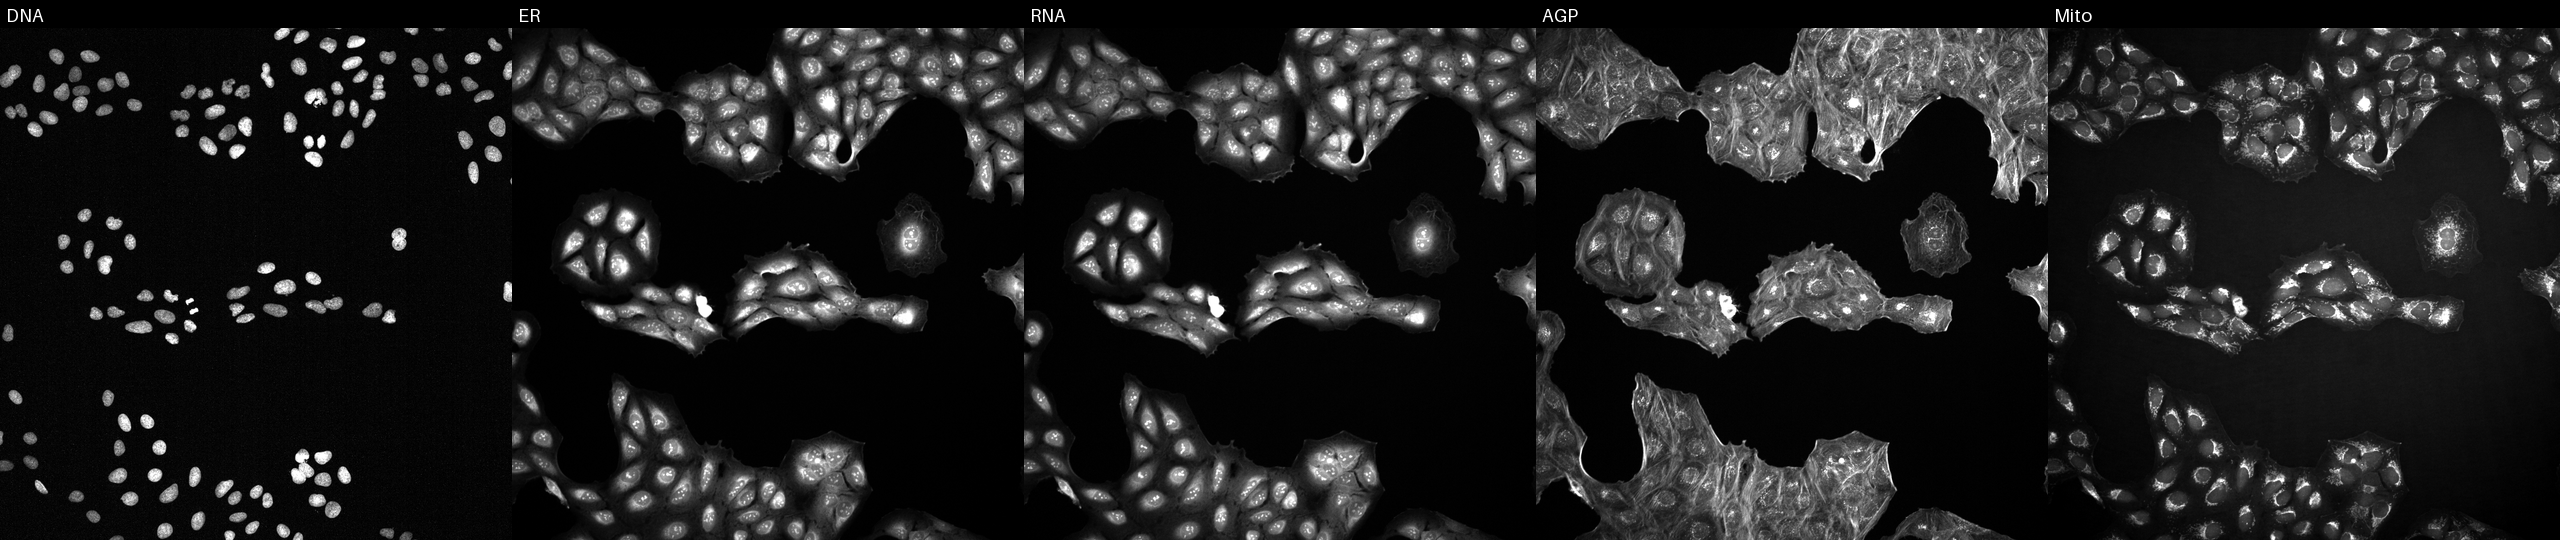
From left to right: DNA, ER, RNA, AGP, and Mito. U2OS osteosarcoma cells treated with a small-molecule compound (InChIKey UGYXPZQILZRKJJ-UHFFFAOYSA-N) (JUMP id JCP2022_089172). Cell Painting assay, JUMP-CP dataset.